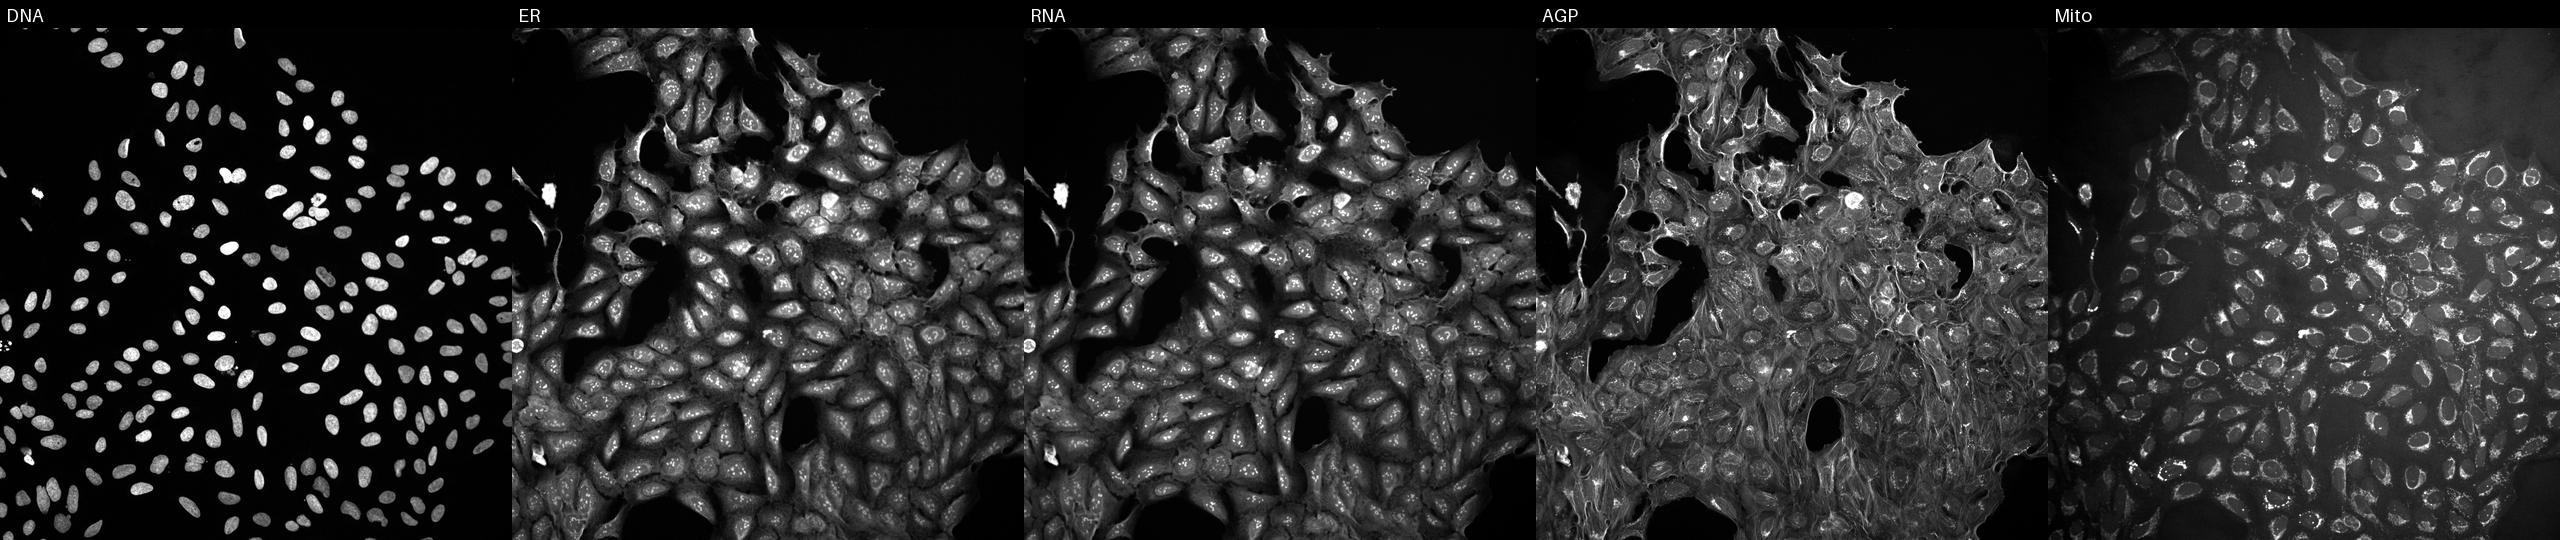
U2OS cells, Cell Painting assay, perturbed with a small-molecule compound (InChIKey IIIYHAFCNZOBTK-UHFFFAOYSA-N) (JUMP id JCP2022_035251). The five panels, left to right, show DNA, ER, RNA, AGP, and Mito. Each panel is percentile-stretched 16-bit fluorescence.